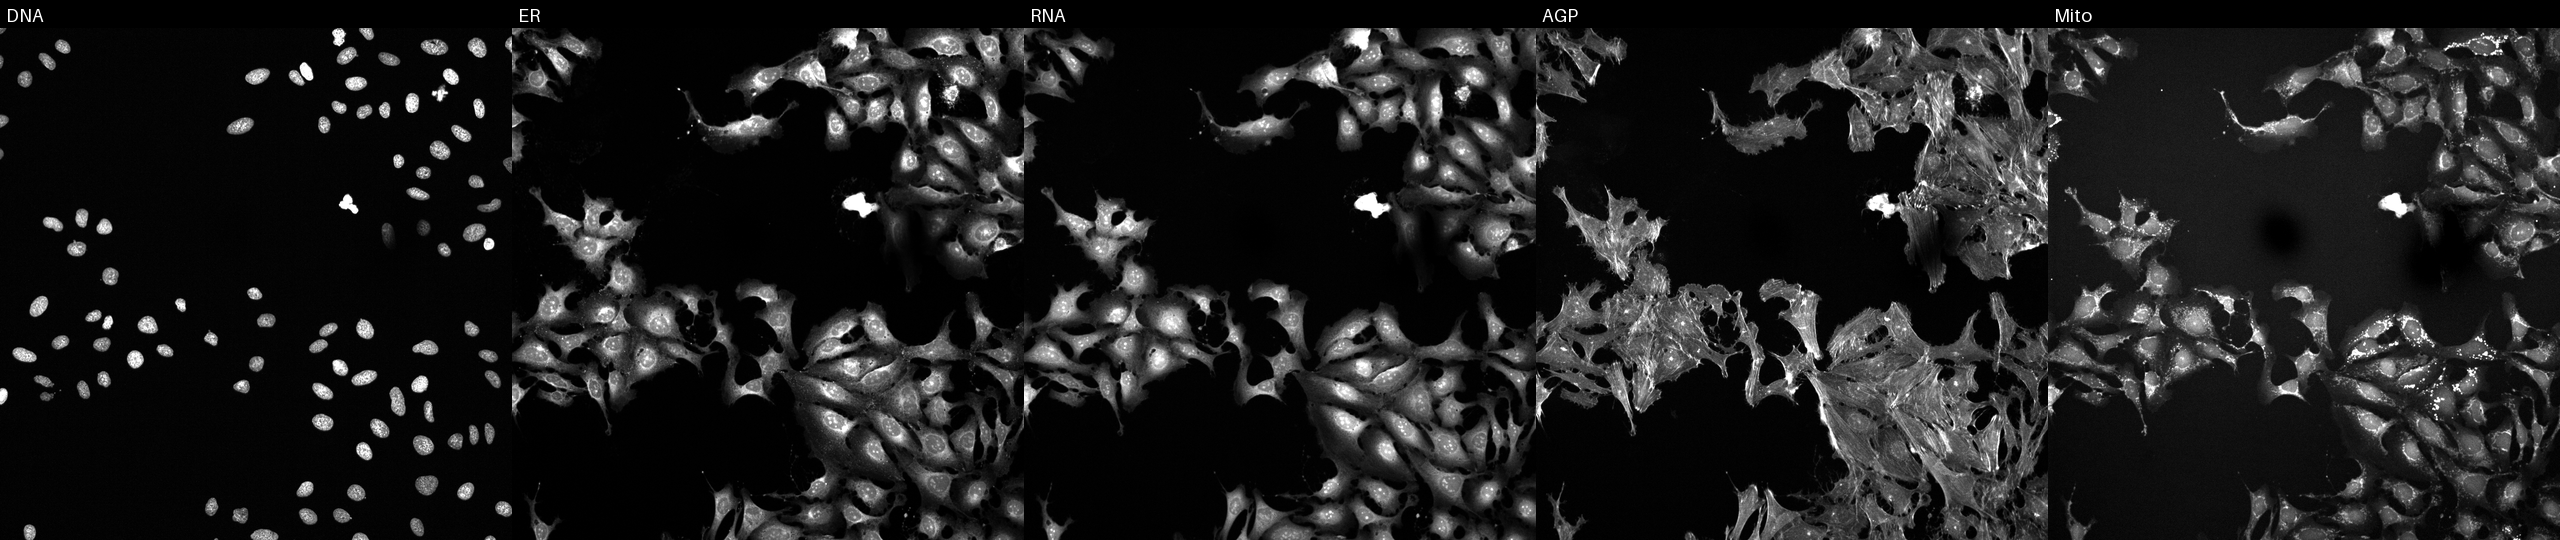
U2OS cells, Cell Painting assay, exposed to the positive-control compound FK-866. Channels (left→right): DNA, ER, RNA, AGP, and Mito. Each panel is percentile-stretched 16-bit fluorescence.